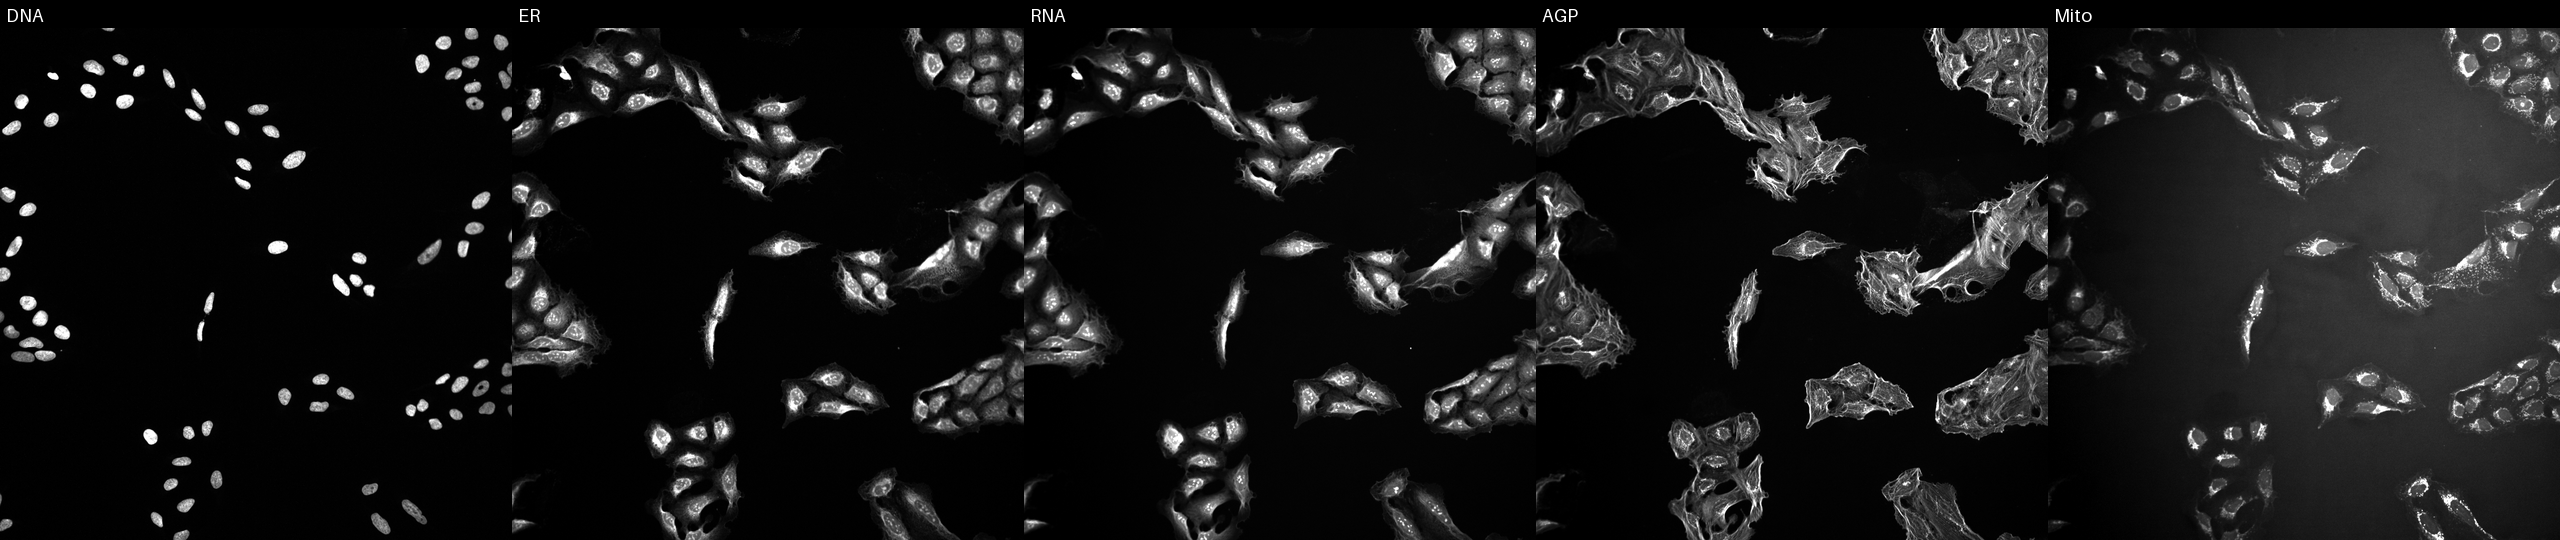
U2OS cells, Cell Painting assay, perturbed with a small-molecule compound [SMILES: O=C1NC(=O)c2cc(Nc3ccc(F)cc3)c(Nc3ccc(F)cc3)cc21]. Channels (left→right): DNA (nuclei); ER (endoplasmic reticulum); RNA (nucleoli and cytoplasmic RNA); AGP (actin cytoskeleton, Golgi, and plasma membrane); Mito (mitochondria). Each panel is percentile-stretched 16-bit fluorescence.